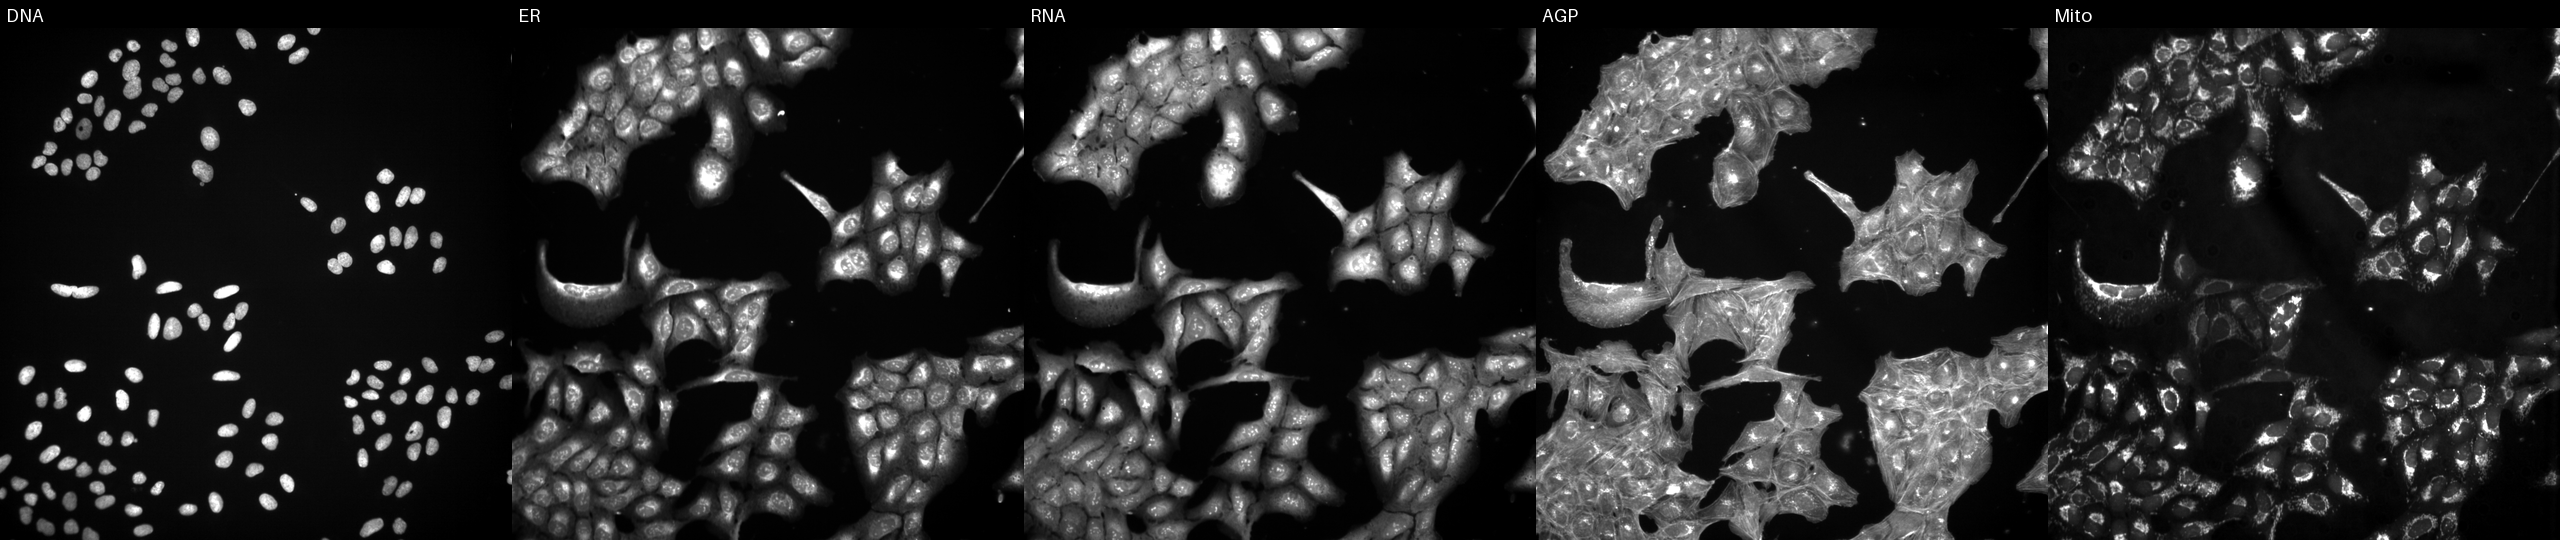
High-content fluorescence microscopy (Cell Painting). Cell line: U2OS. Perturbation: treated with DMSO vehicle only (negative control). Panels show, left to right, Hoechst 33342, concanavalin A, SYTO 14, phalloidin and WGA, MitoTracker.